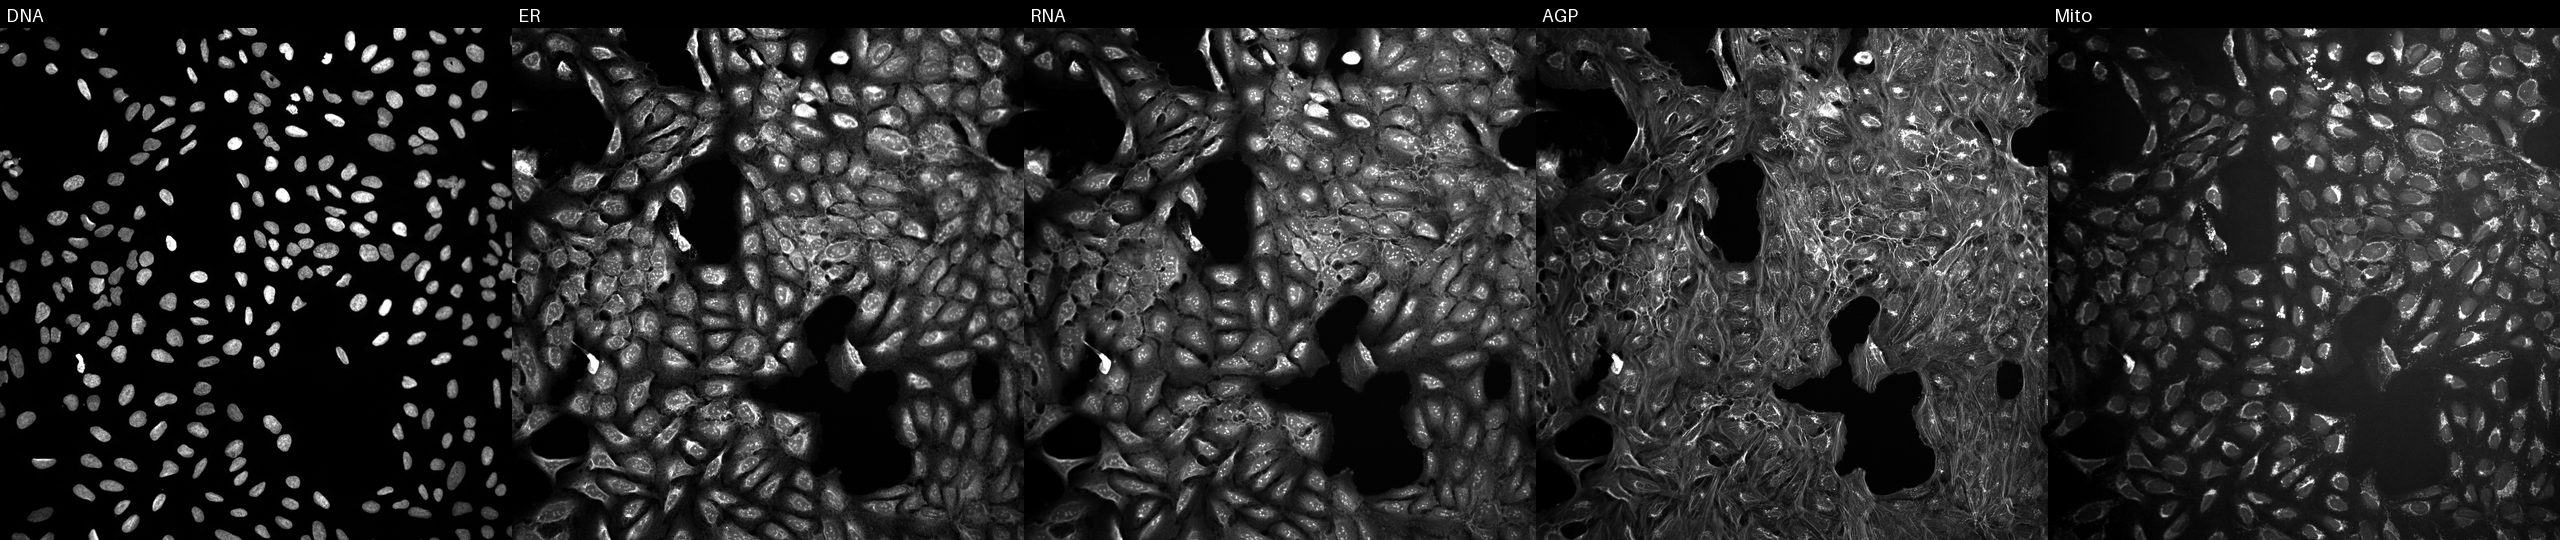
U2OS cells, Cell Painting assay, in an empty control well (no perturbation) (JUMP id JCP2022_999999). From left to right: Hoechst 33342, concanavalin A, SYTO 14, phalloidin and WGA, MitoTracker. Each panel is percentile-stretched 16-bit fluorescence. Source 10, plate Dest210531-152324, well L22.